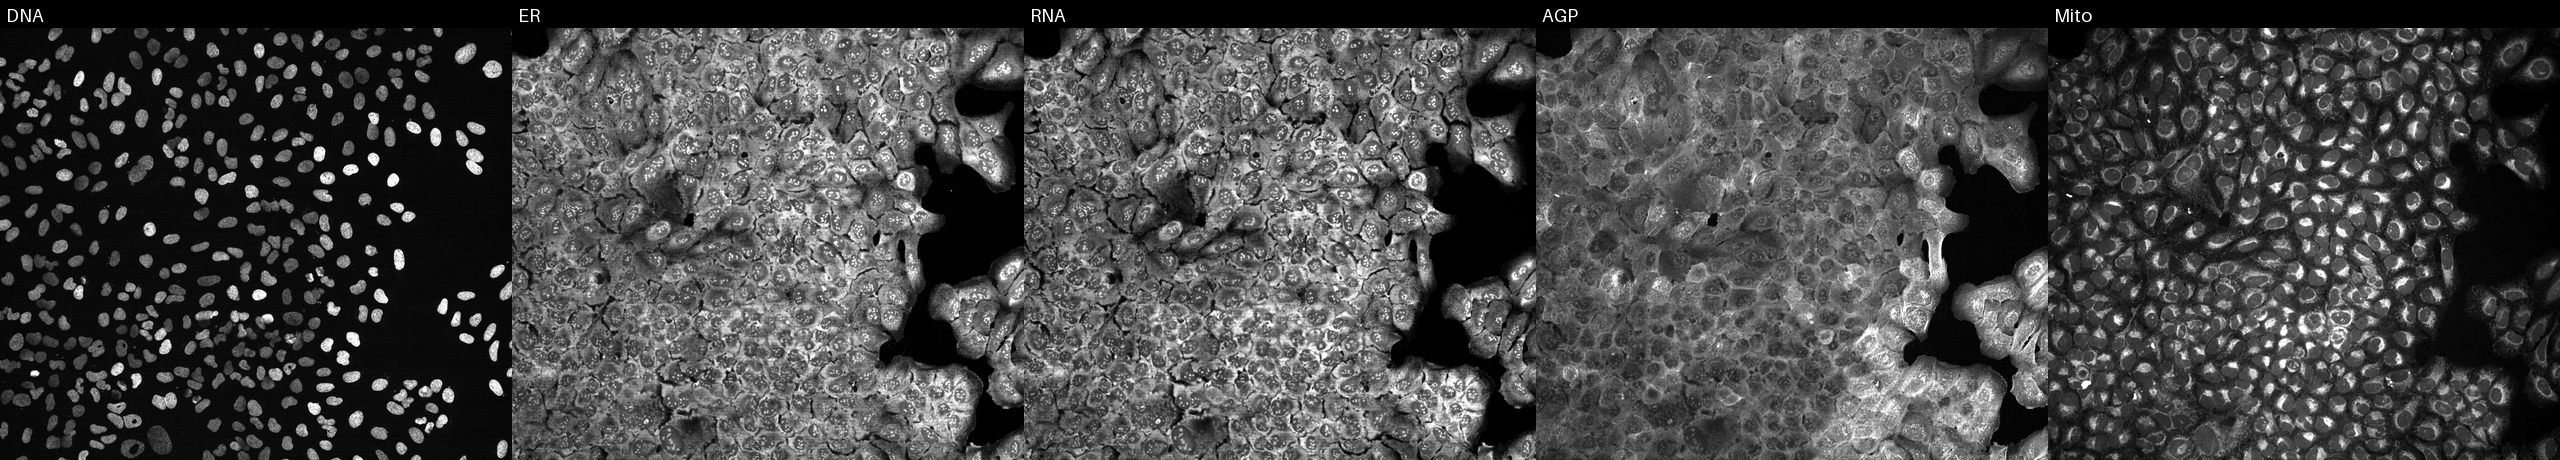
This image strip shows the five Cell Painting channels for a single field of U2OS cells following CRISPR knockout of IDO1 (JUMP id JCP2022_803328). Channels (left→right): DNA, ER, RNA, AGP, and Mito.